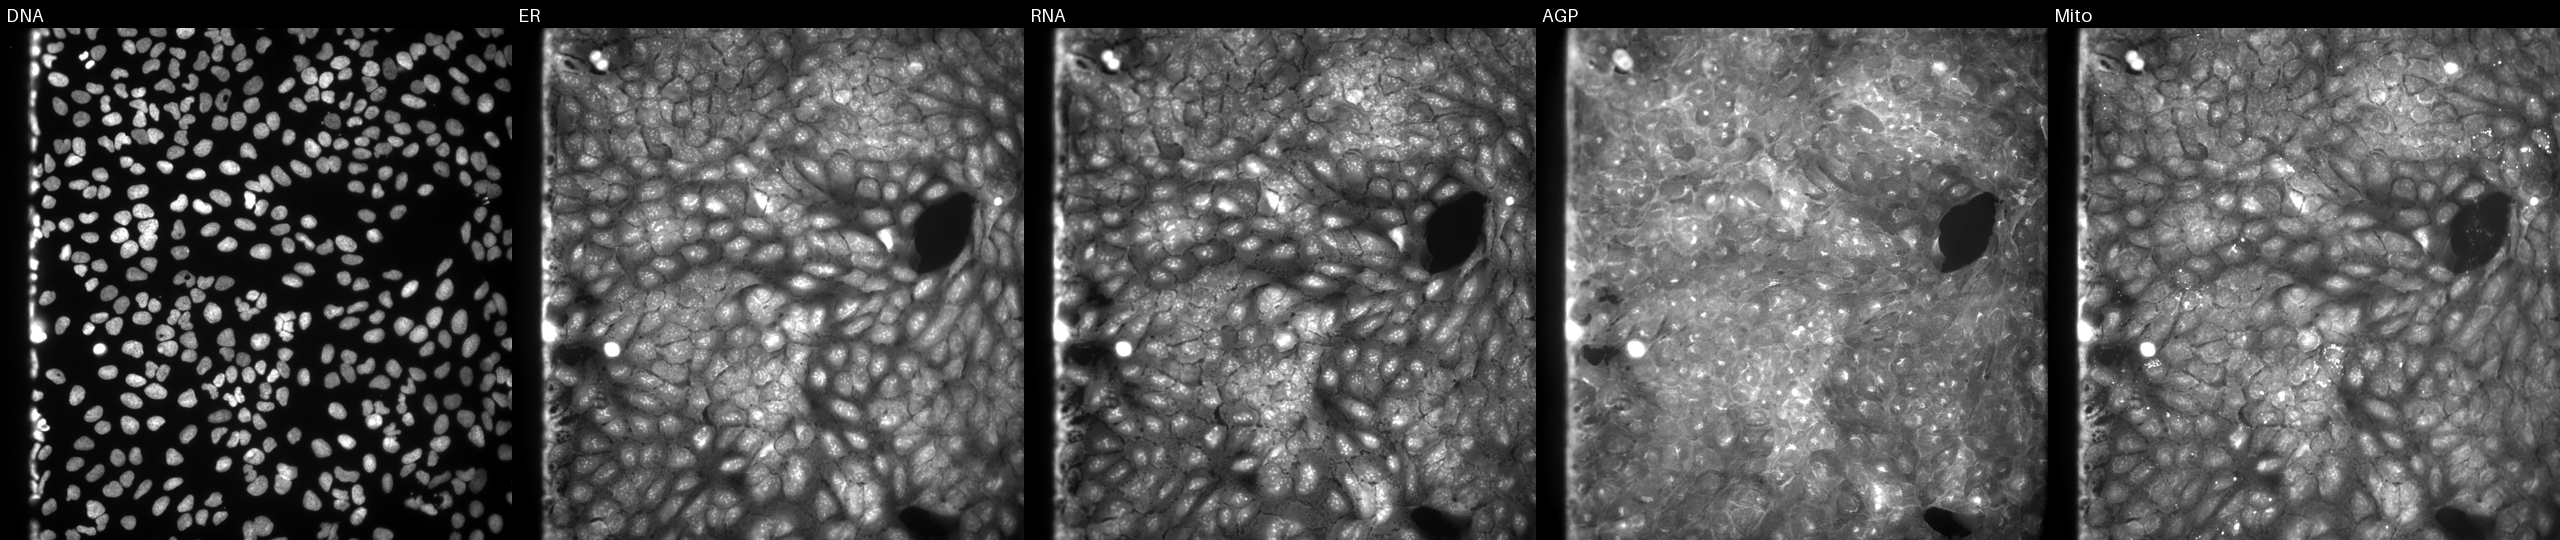
From left to right: DNA (nuclei); ER (endoplasmic reticulum); RNA (nucleoli and cytoplasmic RNA); AGP (actin cytoskeleton, Golgi, and plasma membrane); Mito (mitochondria). U2OS osteosarcoma cells perturbed with a small-molecule compound (InChIKey XTBWHDGXIYEPSS-UHFFFAOYSA-N) [SMILES: CC(=O)Nc1ccc(S(=O)(=O)Nc2ccc(C)c(C)c2)cc1] (JUMP id JCP2022_105844). Cell Painting assay, JUMP-CP dataset.